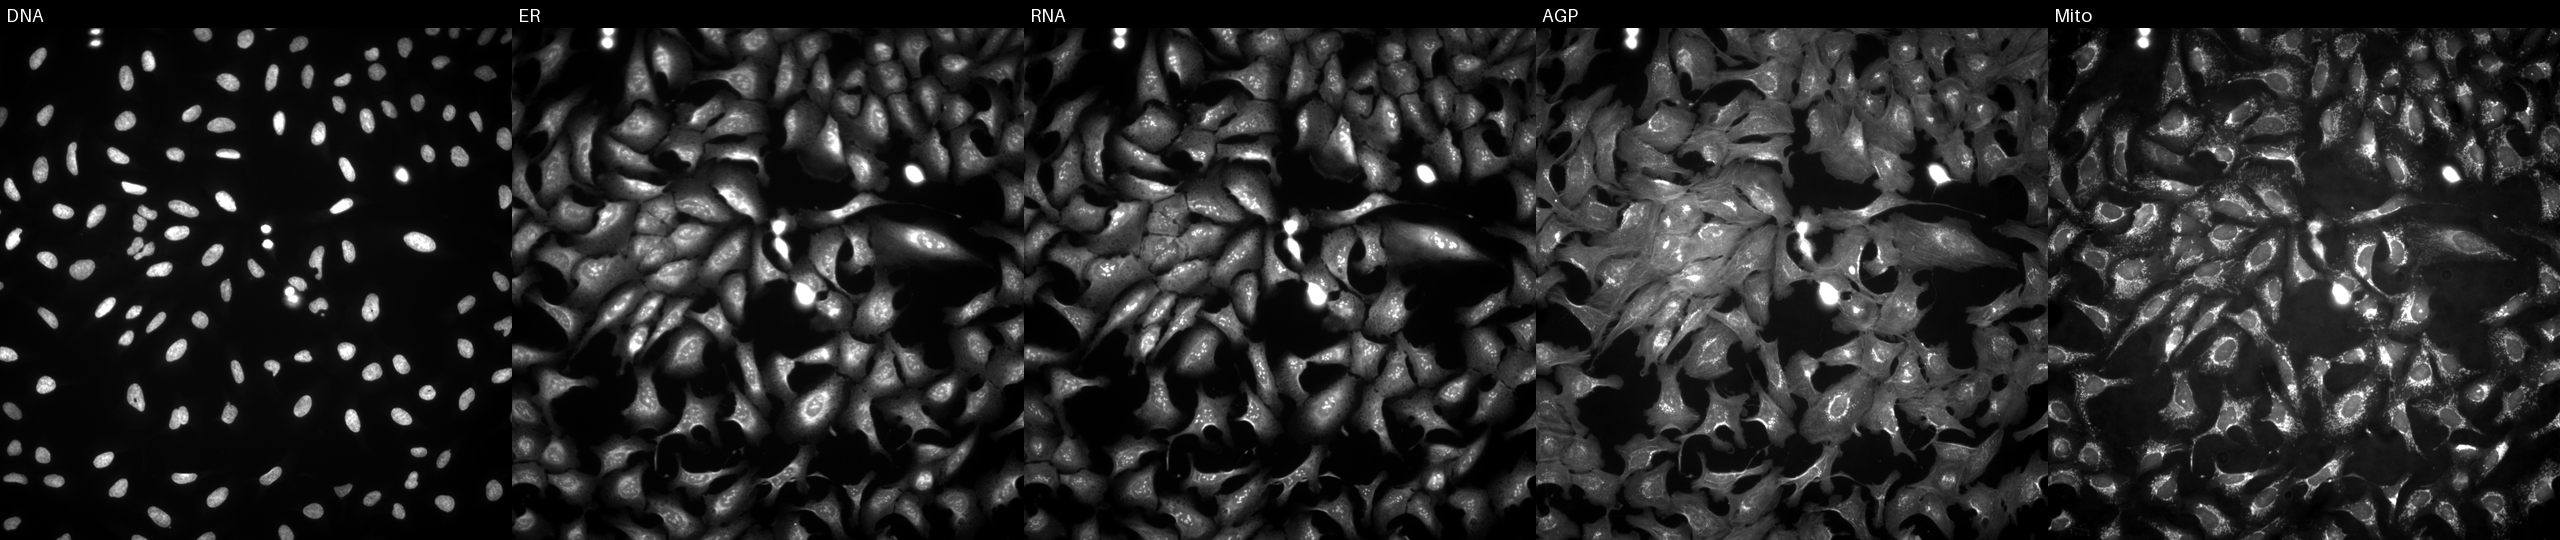
This image strip shows the five Cell Painting channels for a single field of U2OS cells expressing BFP (ORF negative control) (JUMP id JCP2022_915128). Channels (left→right): DNA (nuclei); ER (endoplasmic reticulum); RNA (nucleoli and cytoplasmic RNA); AGP (actin cytoskeleton, Golgi, and plasma membrane); Mito (mitochondria). Source 4, plate BR00123509, well C06.